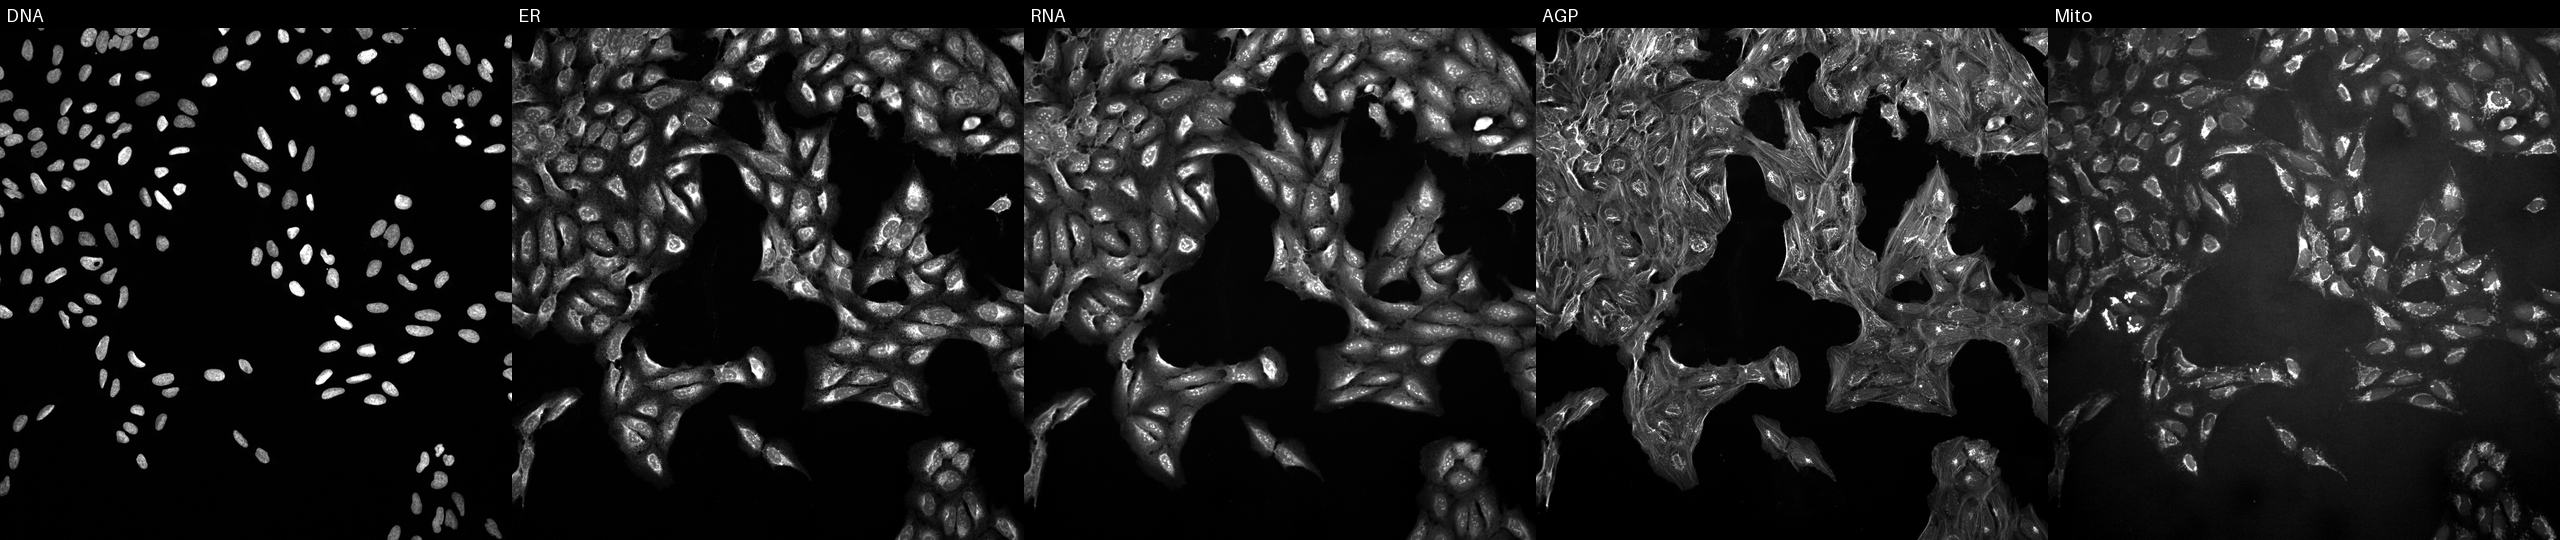
JUMP Cell Painting — COMPOUND plate. U2OS cells treated with DMSO vehicle only (negative control). Channels (left→right): DNA (nuclei); ER (endoplasmic reticulum); RNA (nucleoli and cytoplasmic RNA); AGP (actin cytoskeleton, Golgi, and plasma membrane); Mito (mitochondria).